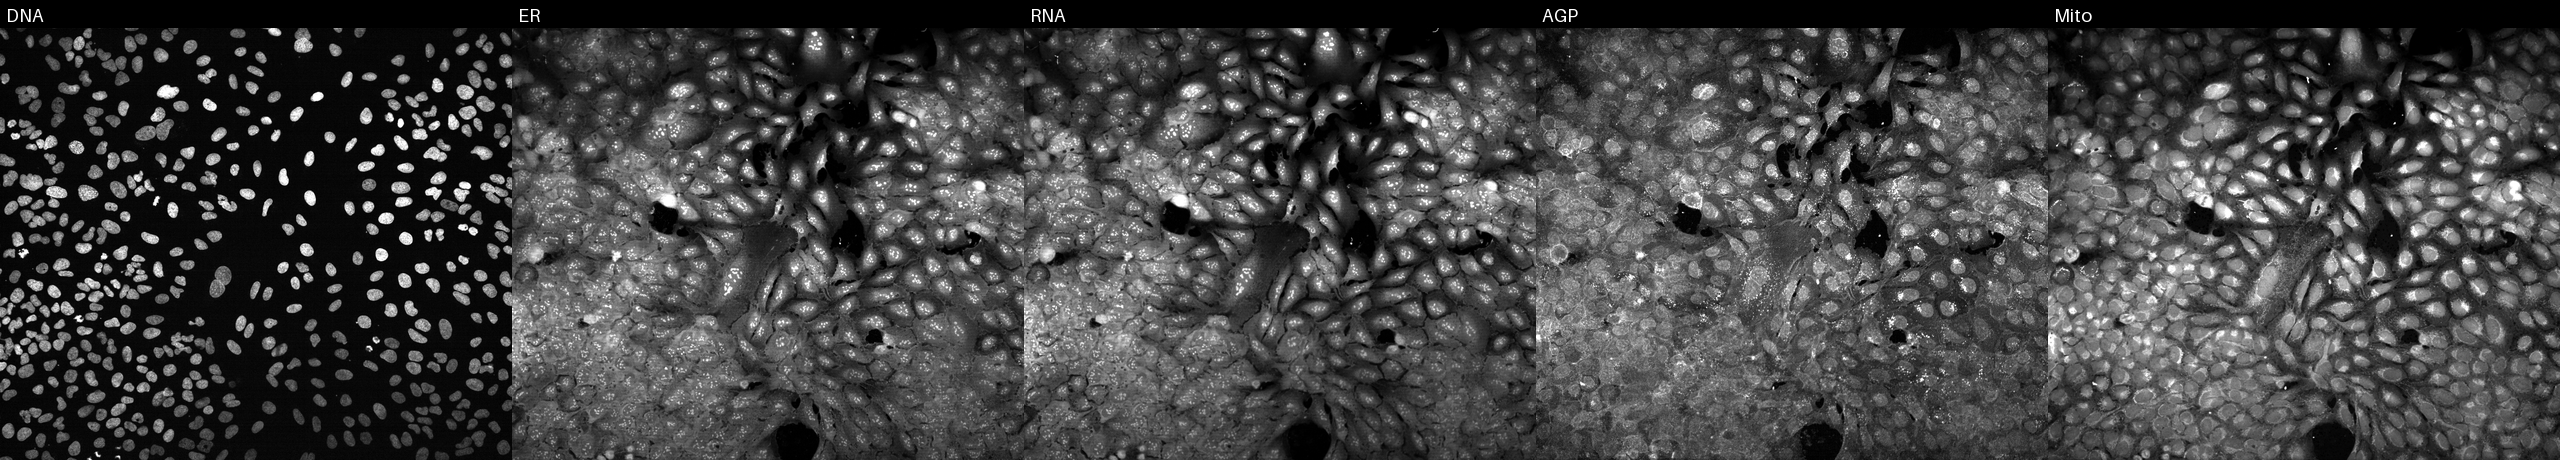
JUMP Cell Painting — CRISPR plate. U2OS cells following CRISPR knockout of UGT1A4. Panels show, left to right, DNA, ER, RNA, AGP, and Mito.